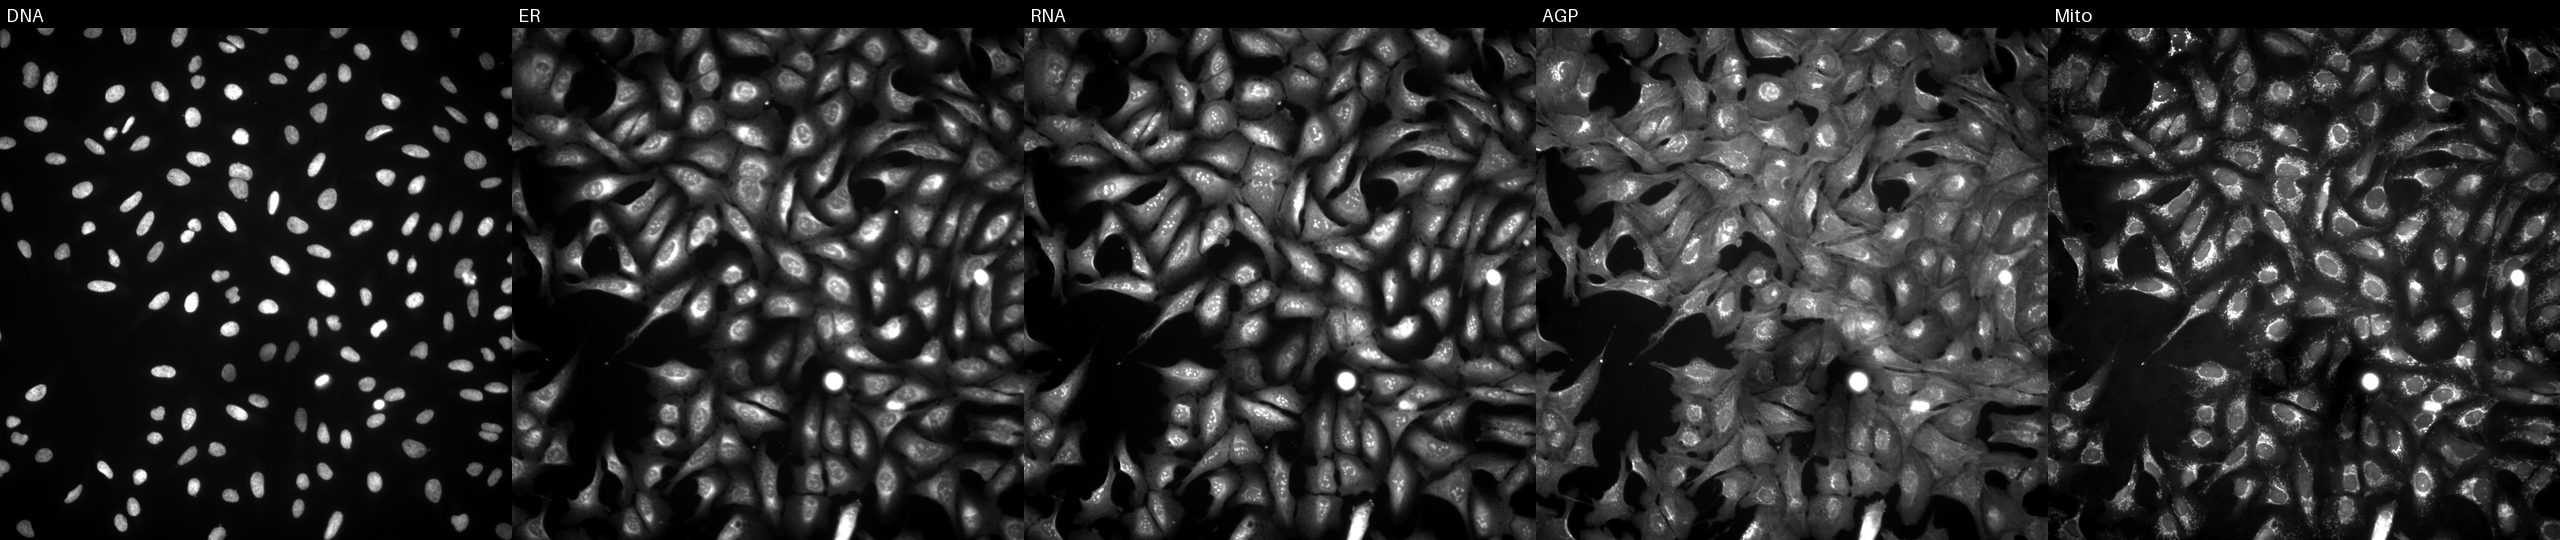
JUMP Cell Painting — ORF plate. U2OS cells transduced with an ORF construct for SLCO1B1 (JUMP id JCP2022_907146). Panels show, left to right, DNA (nuclei); ER (endoplasmic reticulum); RNA (nucleoli and cytoplasmic RNA); AGP (actin cytoskeleton, Golgi, and plasma membrane); Mito (mitochondria).